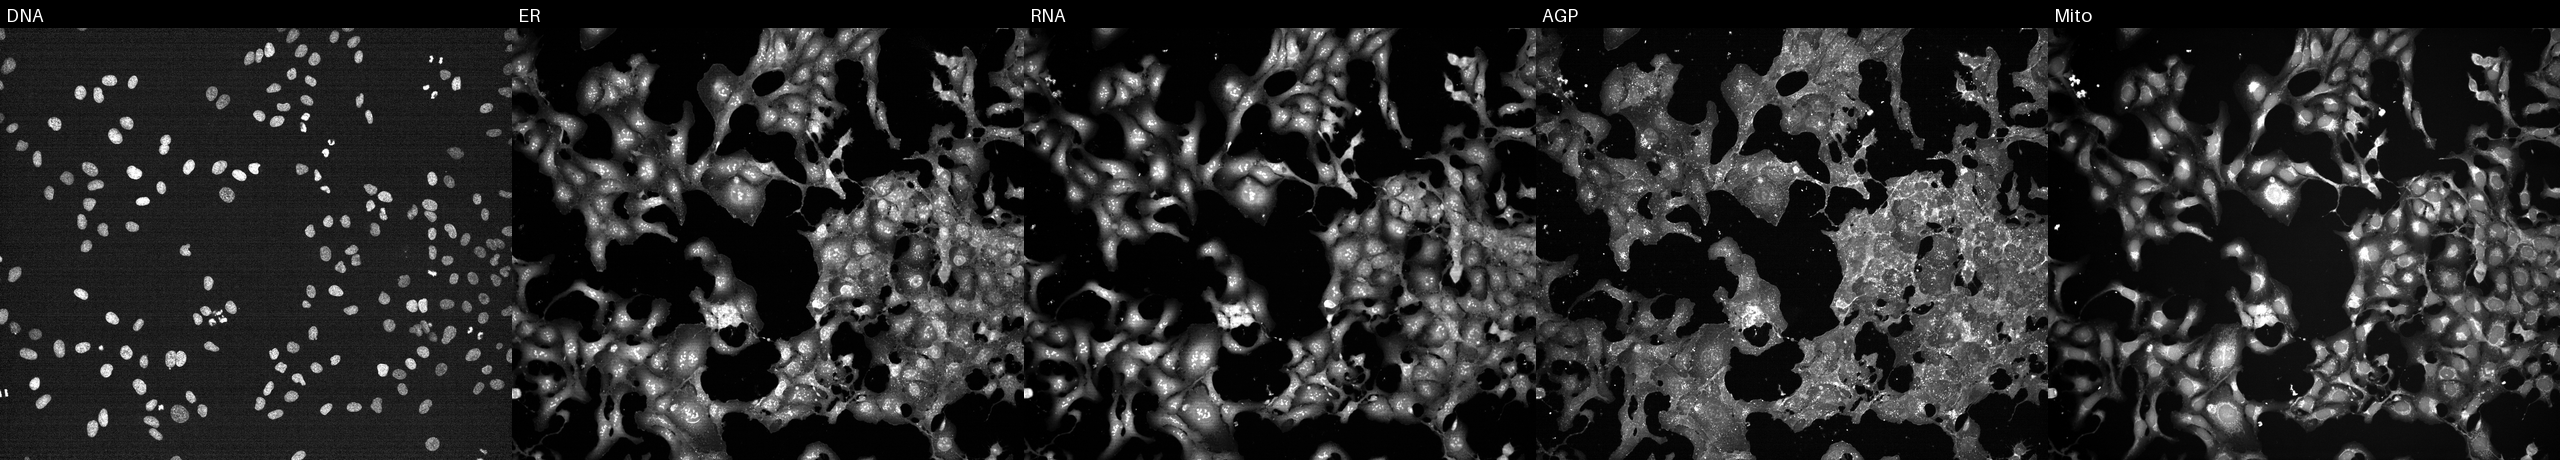
Five-channel Cell Painting image of U2OS cells exposed to a small-molecule compound (InChIKey GDVRVPIXWXOKQO-UHFFFAOYSA-N) (JUMP id JCP2022_024824). Panels show, left to right, DNA, ER, RNA, AGP, and Mito. Source 7, plate CP1-SC1-25, well E19.